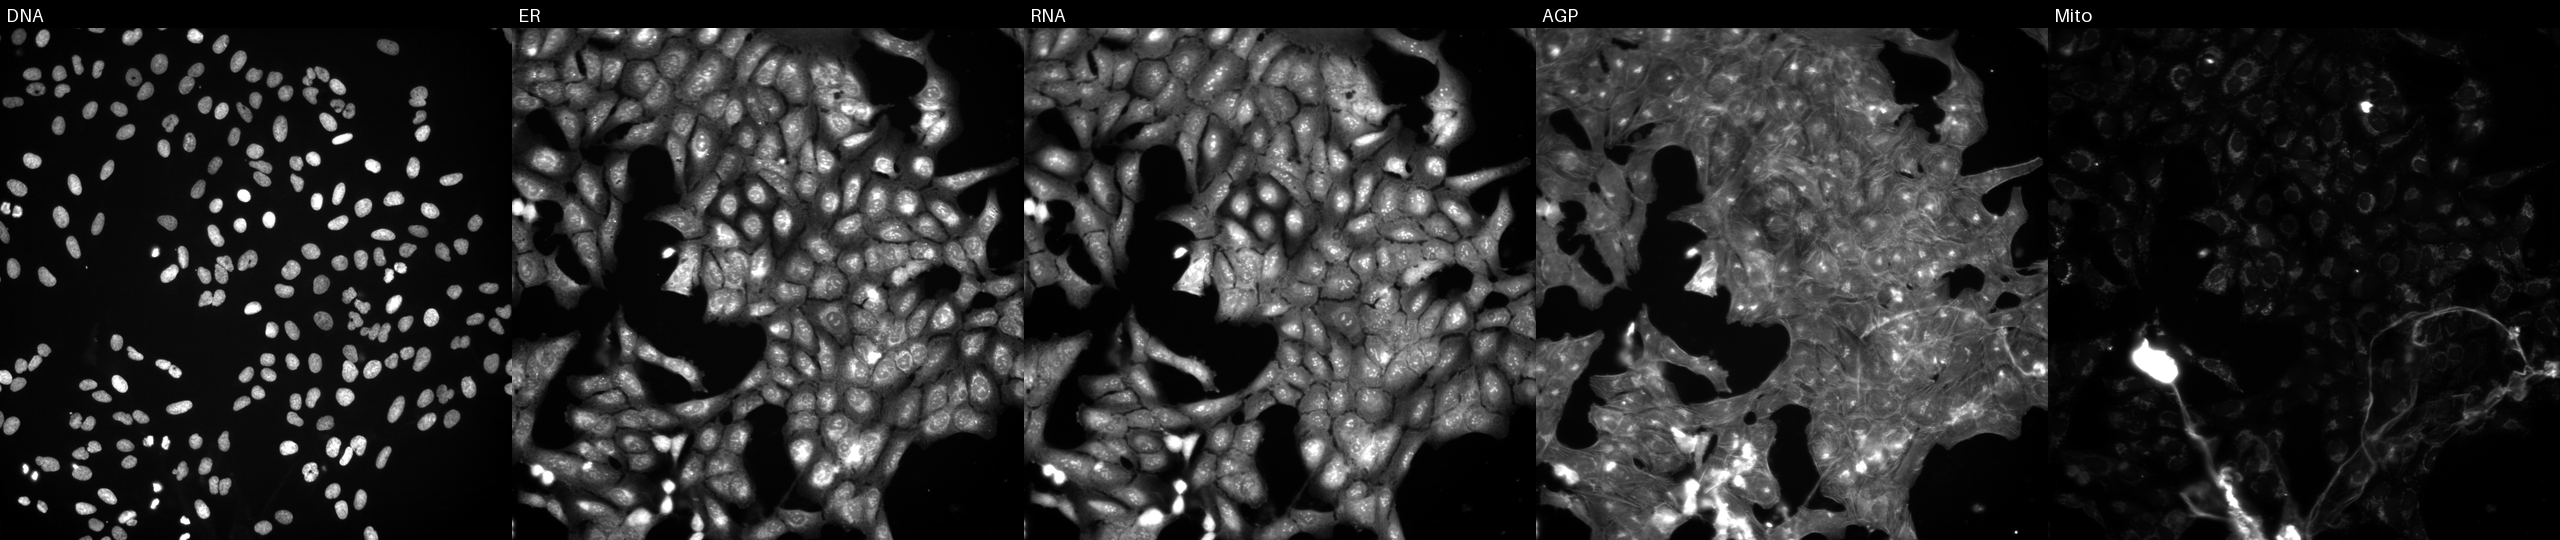
High-content fluorescence microscopy (Cell Painting). Cell line: U2OS. Perturbation: perturbed with a small-molecule compound. The five panels, left to right, show DNA (nuclei); ER (endoplasmic reticulum); RNA (nucleoli and cytoplasmic RNA); AGP (actin cytoskeleton, Golgi, and plasma membrane); Mito (mitochondria).